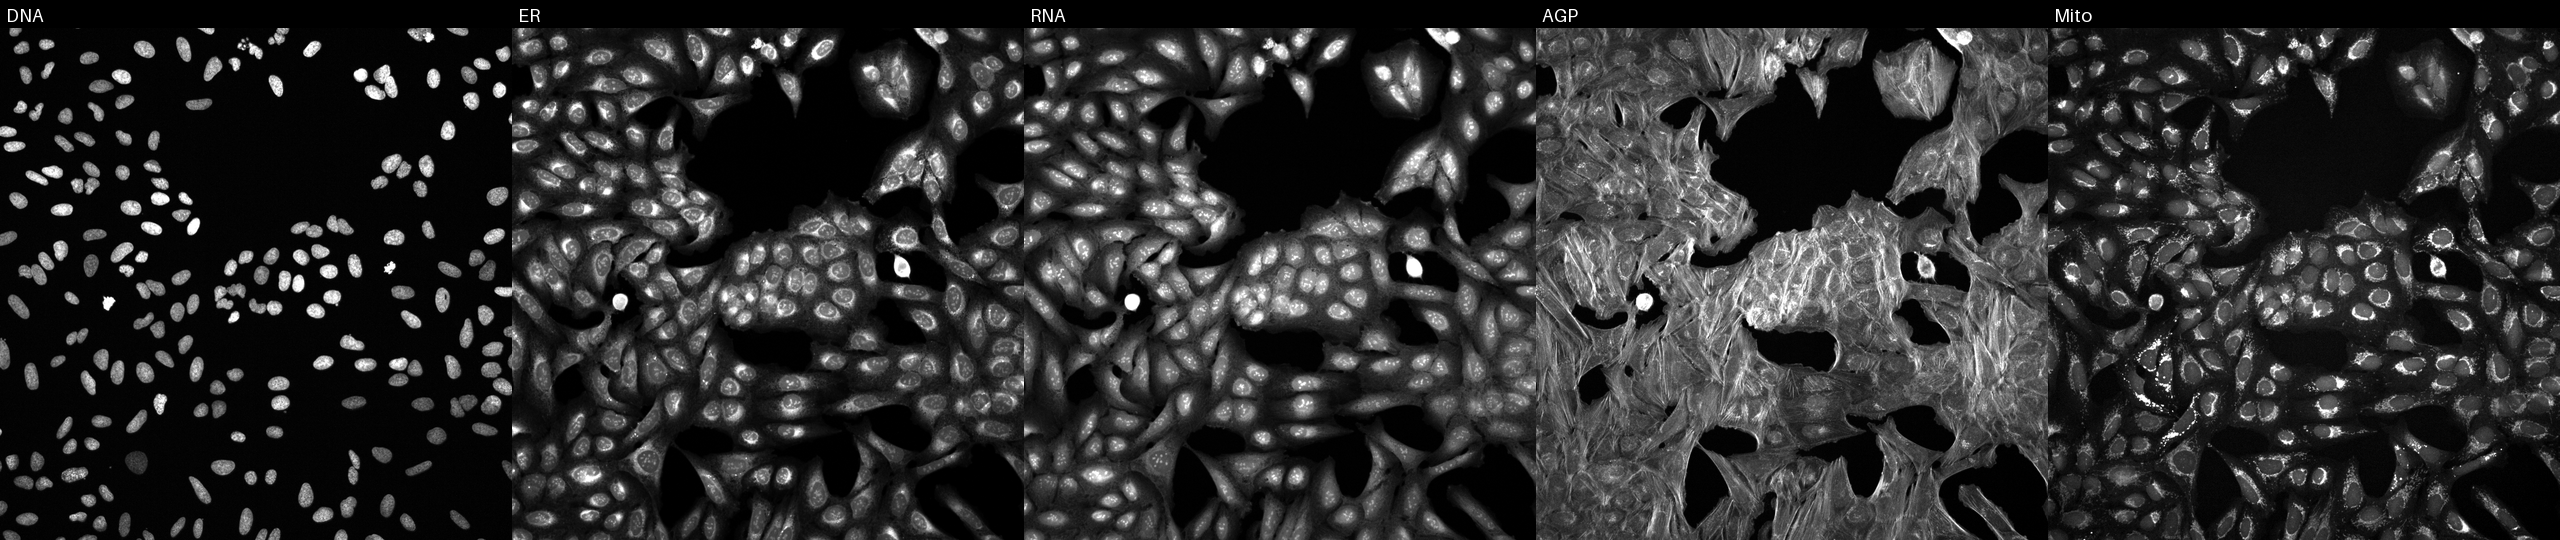
This image strip shows the five Cell Painting channels for a single field of U2OS cells treated with a small-molecule compound. From left to right: DNA (nuclei); ER (endoplasmic reticulum); RNA (nucleoli and cytoplasmic RNA); AGP (actin cytoskeleton, Golgi, and plasma membrane); Mito (mitochondria). Source 6, plate 110000293082, well O07.